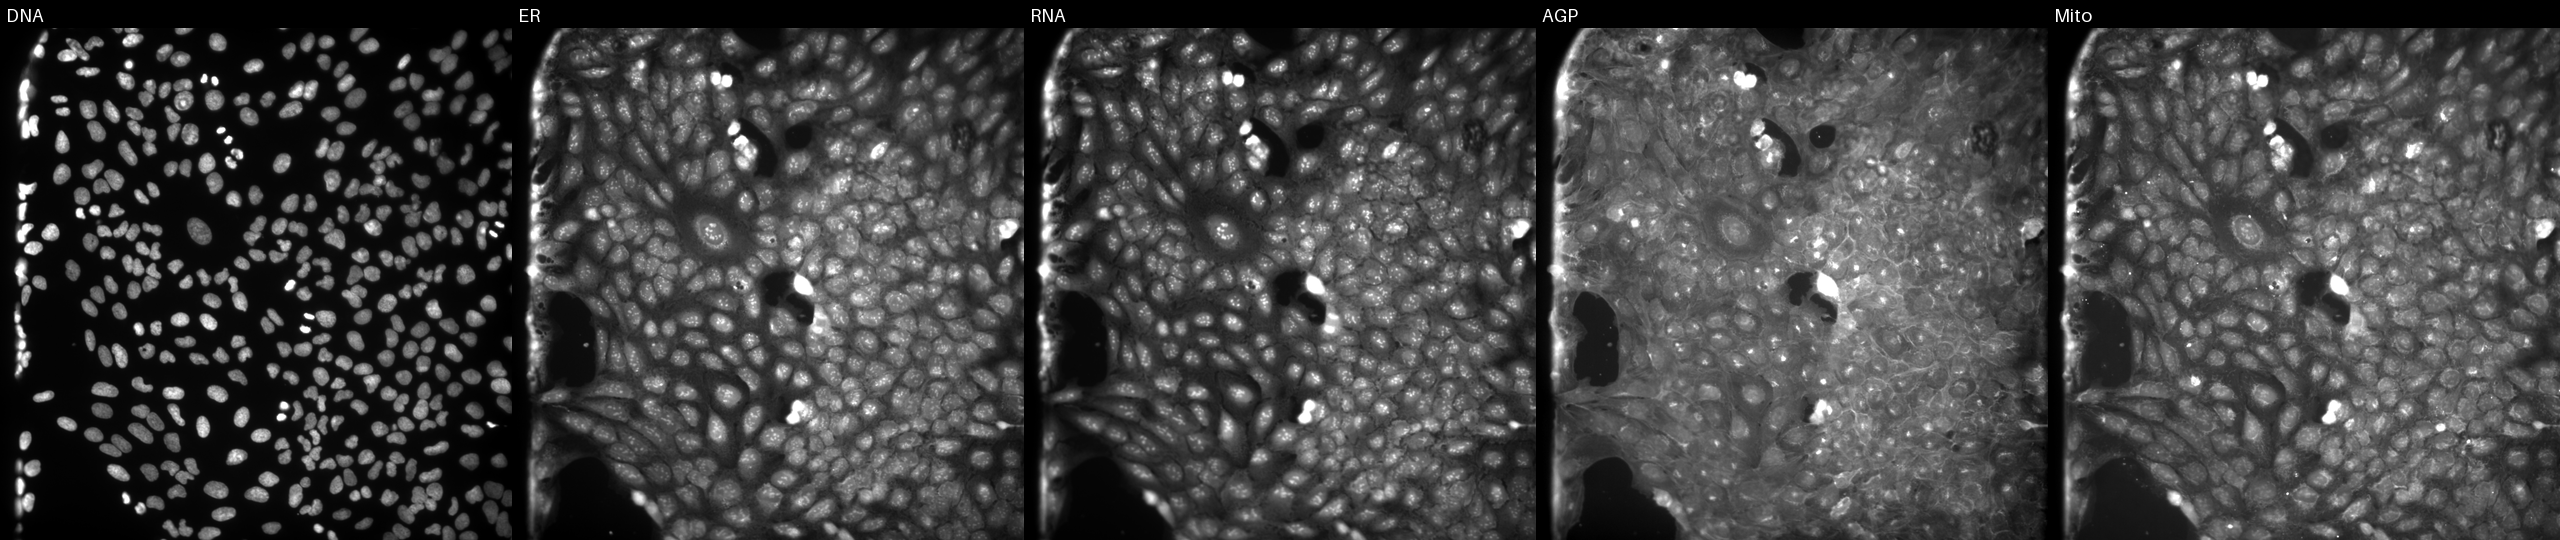
U2OS cells, Cell Painting assay, treated with DMSO vehicle only (negative control). The five panels, left to right, show DNA, ER, RNA, AGP, and Mito. Each panel is percentile-stretched 16-bit fluorescence.